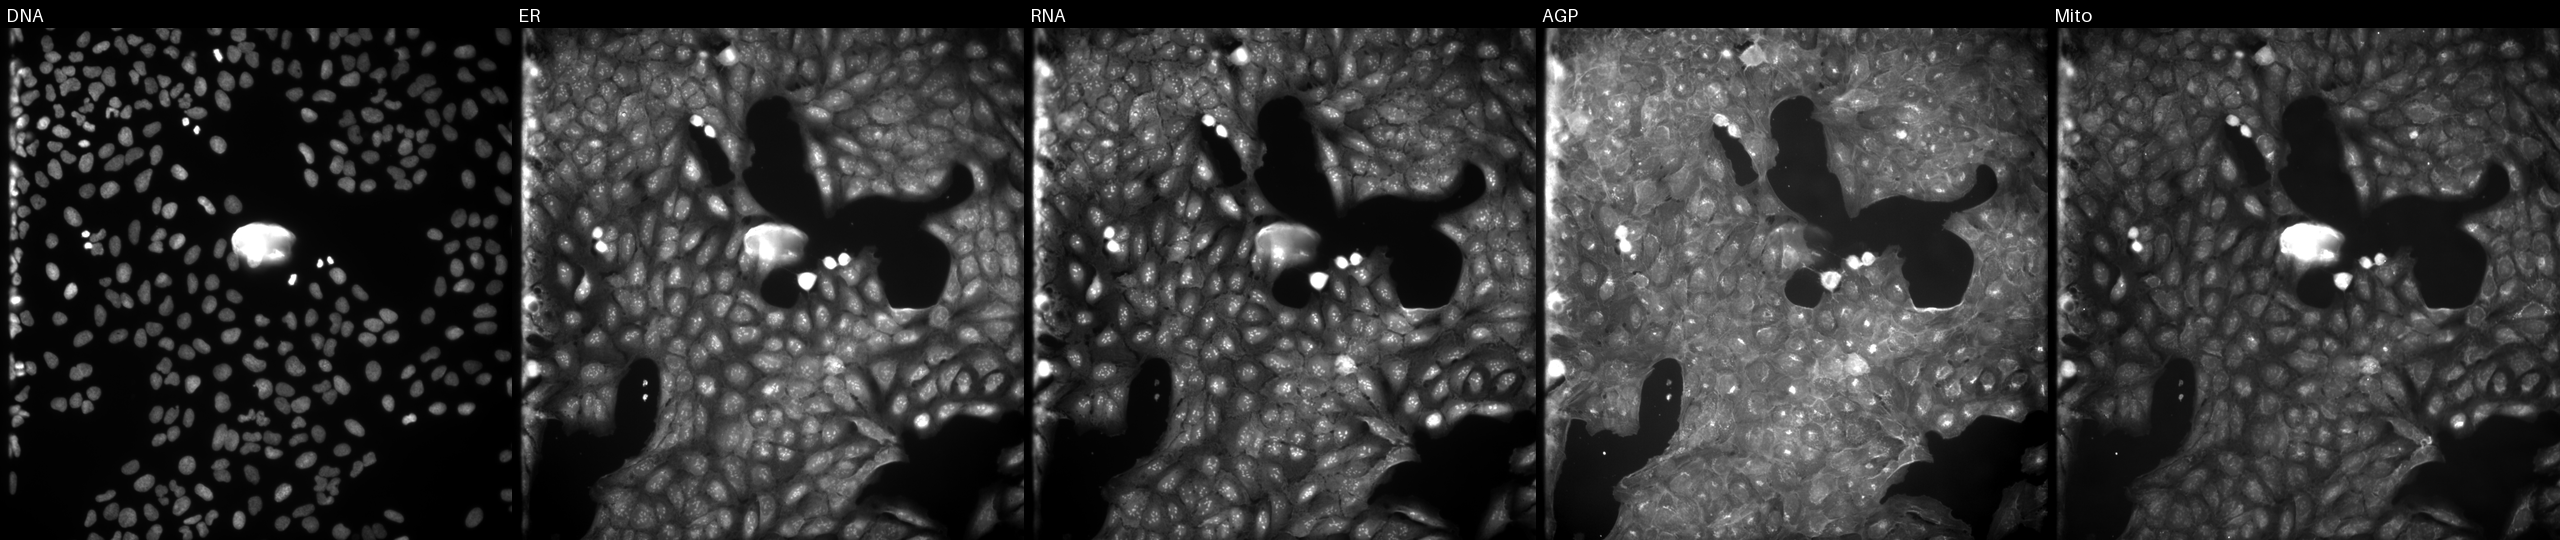
This image strip shows the five Cell Painting channels for a single field of U2OS cells treated with a small-molecule compound (InChIKey QTMKMLMMSDDCIP-UHFFFAOYSA-N) [SMILES: COc1ccc(C=C2COc3ccccc3C2=O)cc1] (JUMP id JCP2022_075780). From left to right: DNA, ER, RNA, AGP, and Mito. Source 9, plate GR00003381, well E14.